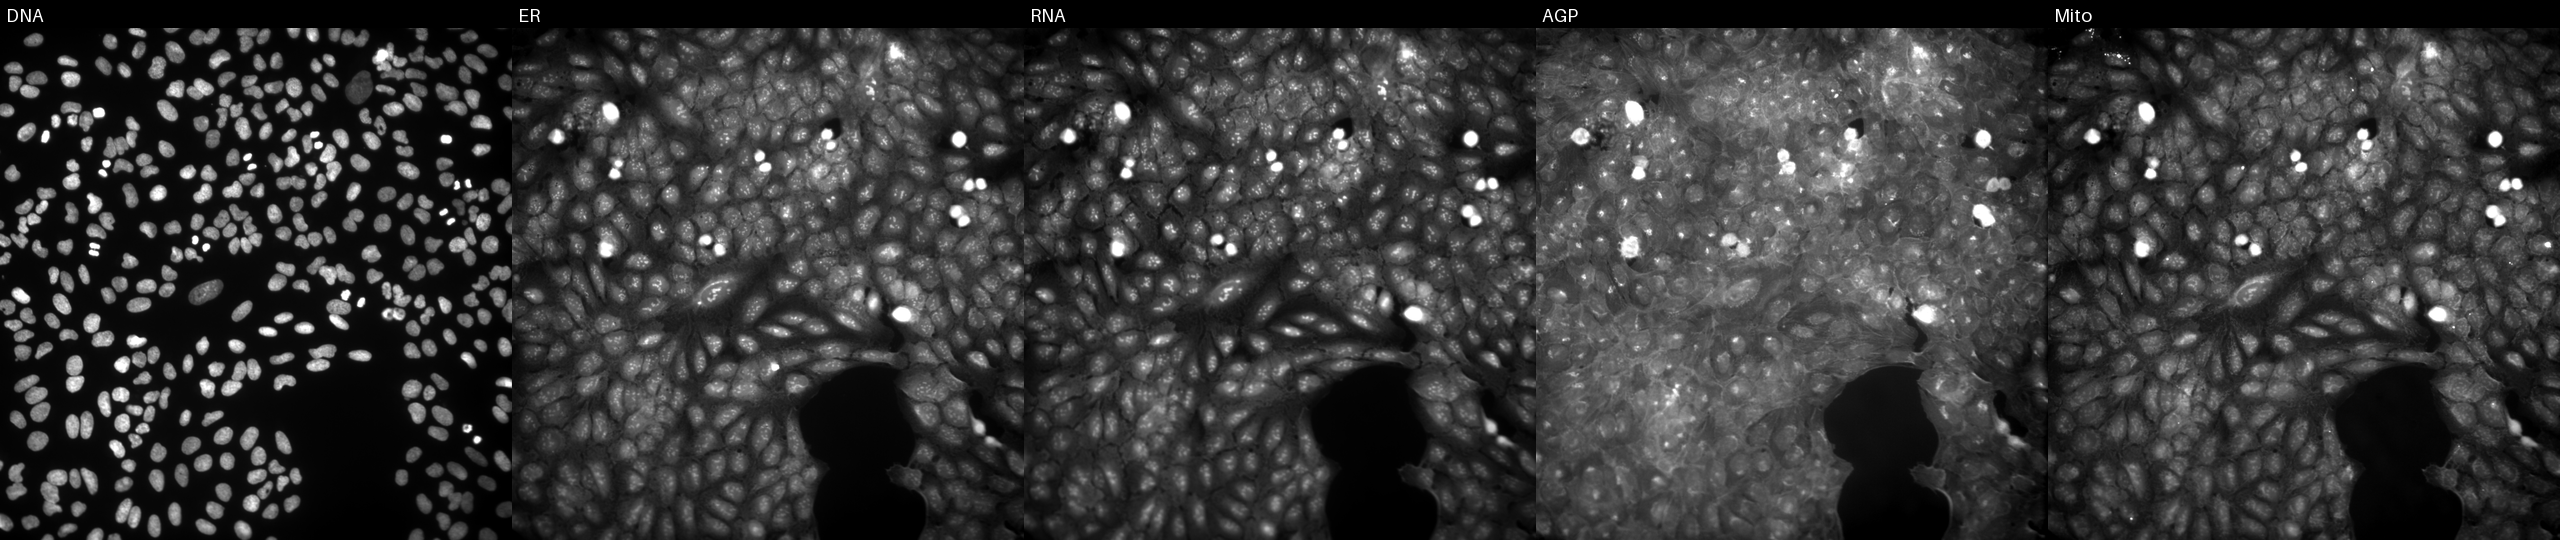
This image strip shows the five Cell Painting channels for a single field of U2OS cells perturbed with a small-molecule compound (InChIKey CHTSOWAARCPADO-UHFFFAOYSA-N) (JUMP id JCP2022_011222). Channels (left→right): Hoechst 33342, concanavalin A, SYTO 14, phalloidin and WGA, MitoTracker.